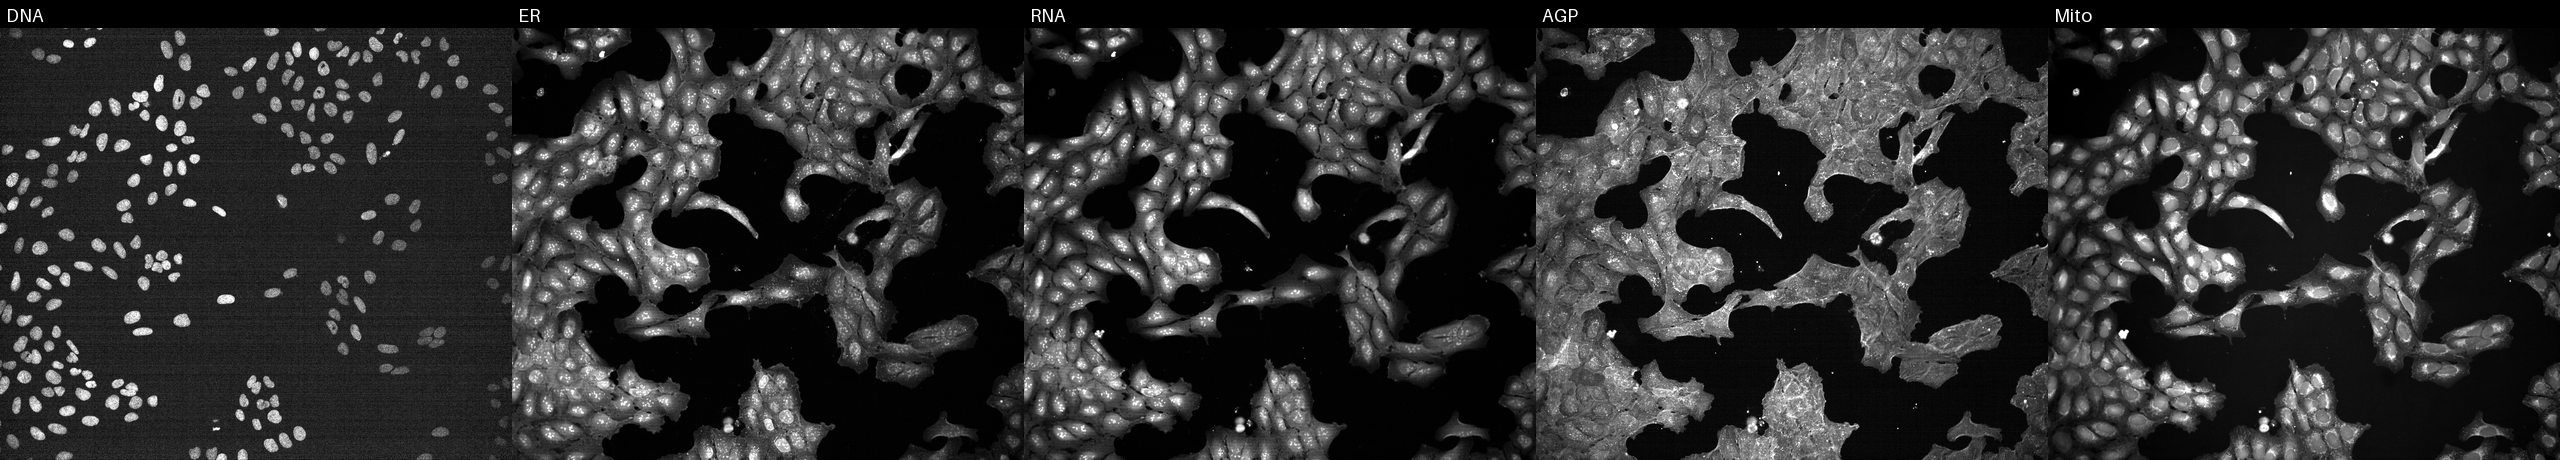
U2OS cells, Cell Painting assay, exposed to a small-molecule compound. The five panels, left to right, show Hoechst 33342, concanavalin A, SYTO 14, phalloidin and WGA, MitoTracker. Each panel is percentile-stretched 16-bit fluorescence. Source 7, plate CP1-SC1-25, well K18.